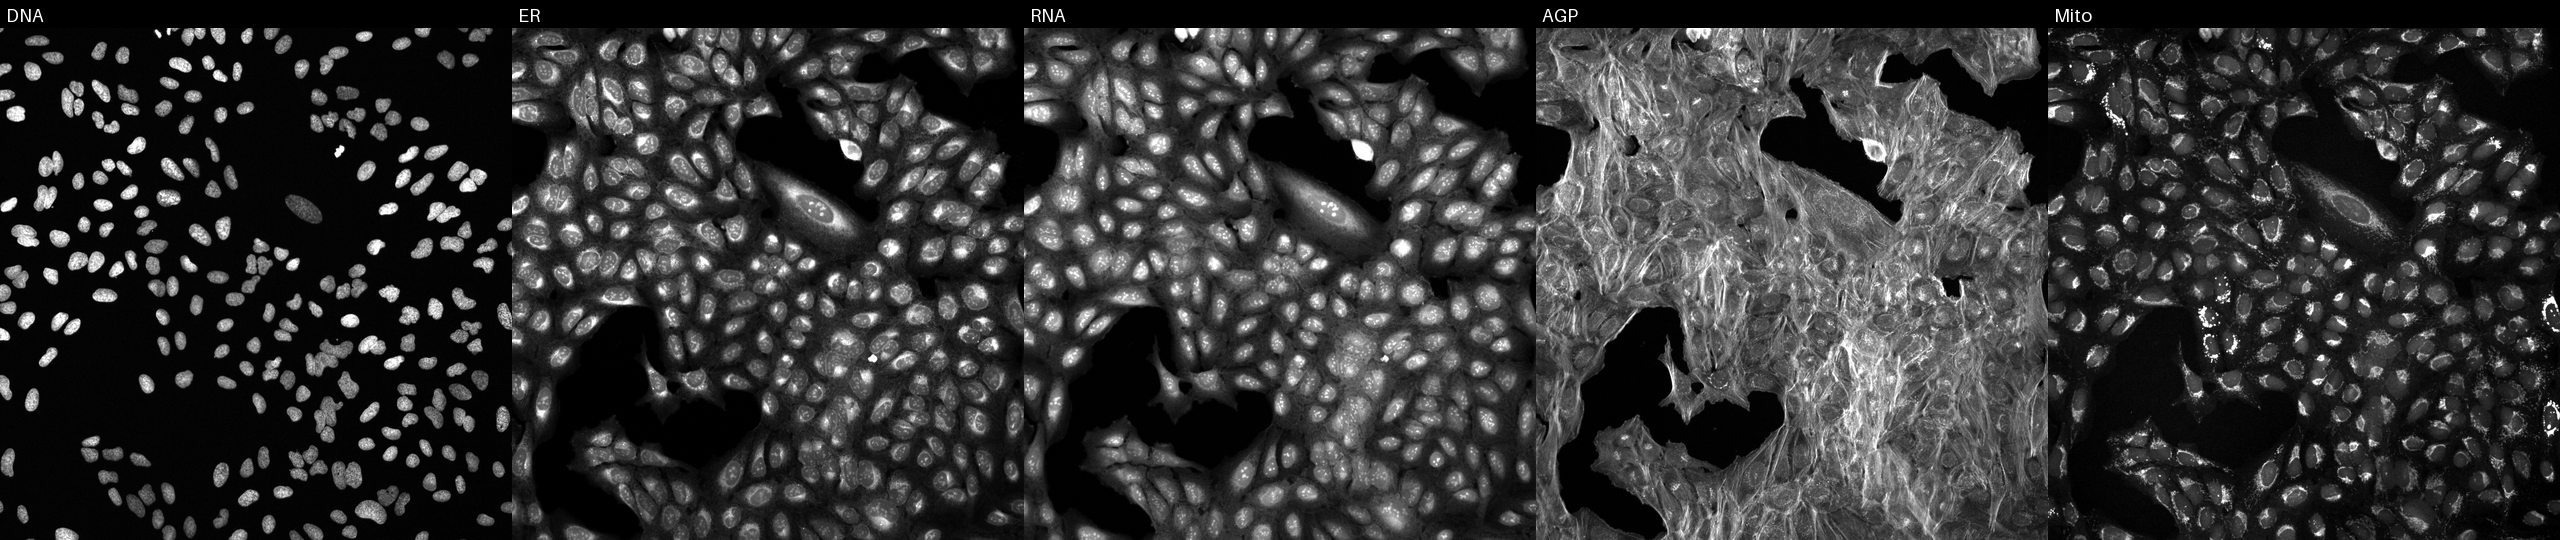
Five-channel Cell Painting image of U2OS cells perturbed with a small-molecule compound (InChIKey ROBYKNONIPZMTK-UHFFFAOYSA-N). The five panels, left to right, show Hoechst 33342, concanavalin A, SYTO 14, phalloidin and WGA, MitoTracker. Source 6, plate 110000293081, well B05.